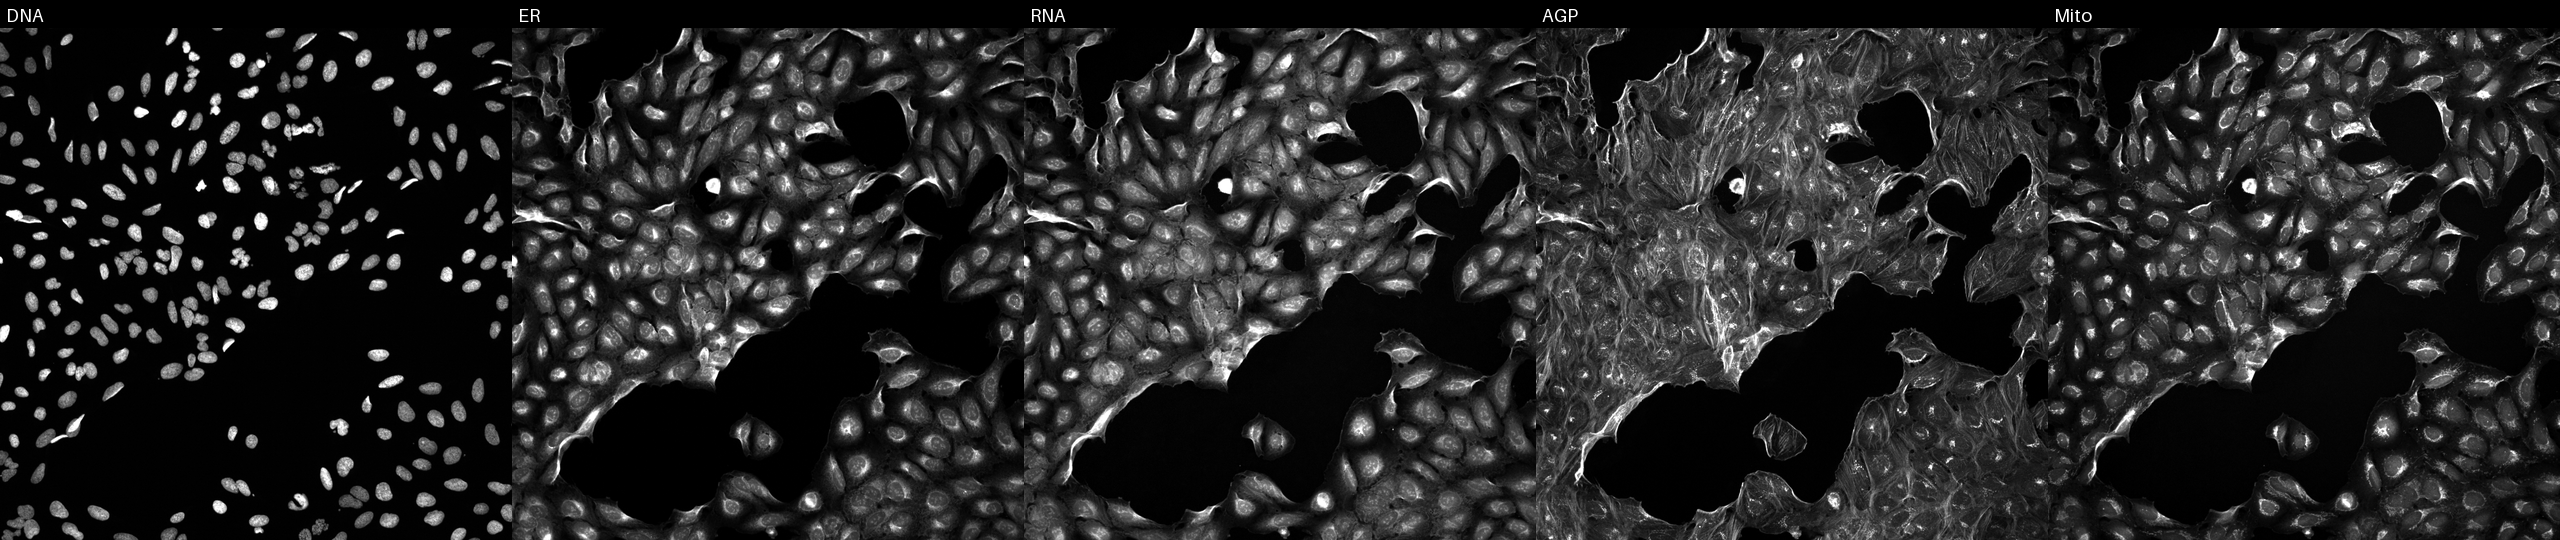
Five-channel Cell Painting image of U2OS cells perturbed with a small-molecule compound (JUMP id JCP2022_032353). From left to right: DNA, ER, RNA, AGP, and Mito.